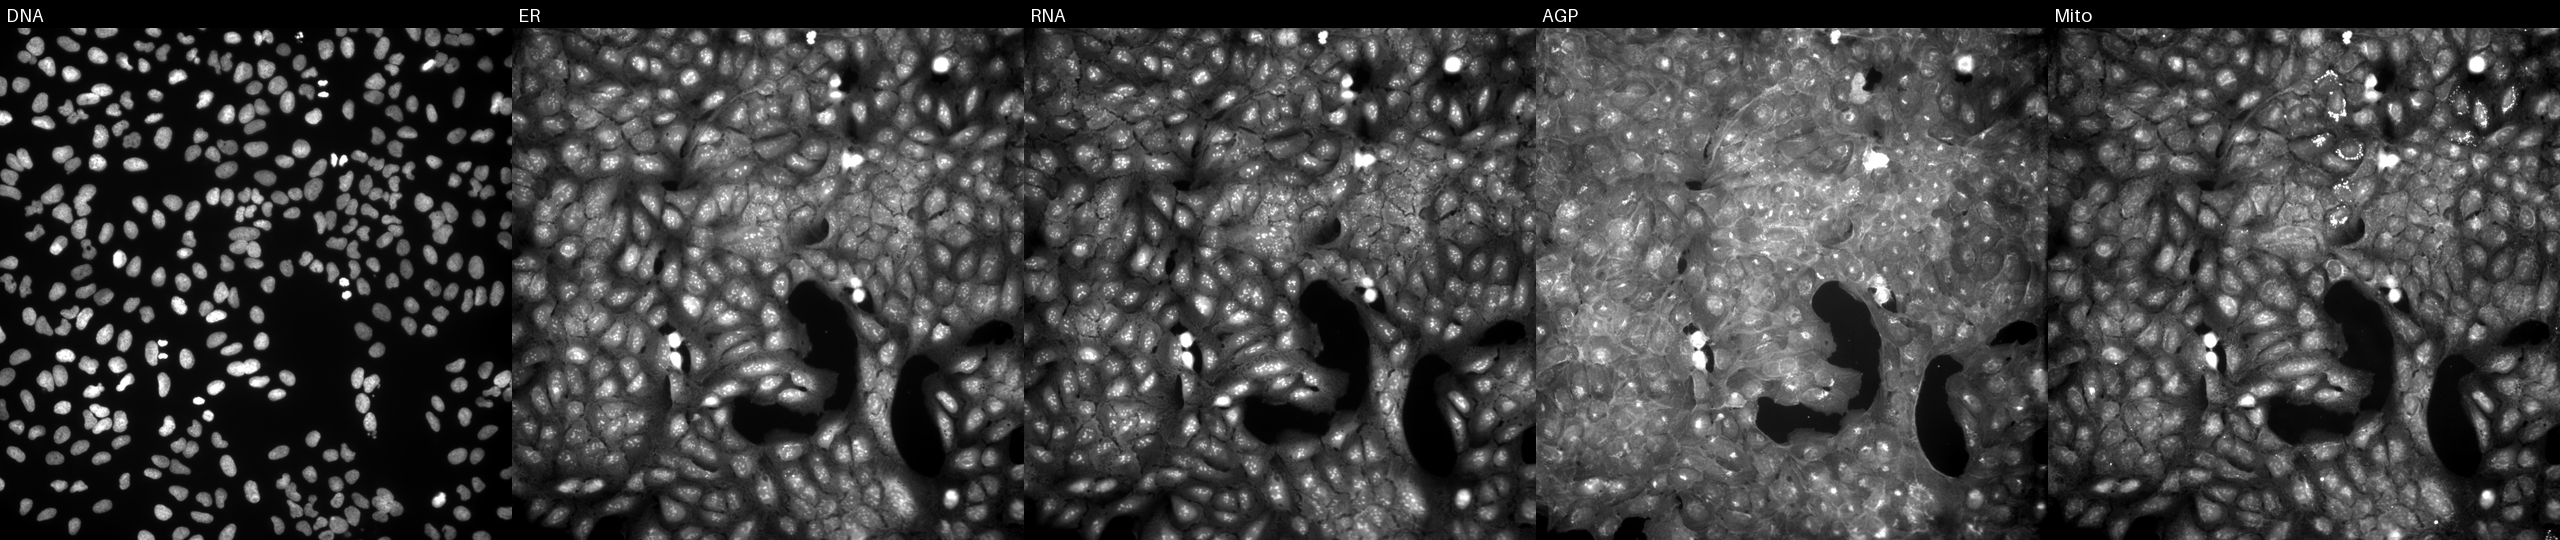
U2OS cells, Cell Painting assay, exposed to DMSO alone as a negative control. Panels show, left to right, Hoechst 33342, concanavalin A, SYTO 14, phalloidin and WGA, MitoTracker. Each panel is percentile-stretched 16-bit fluorescence.